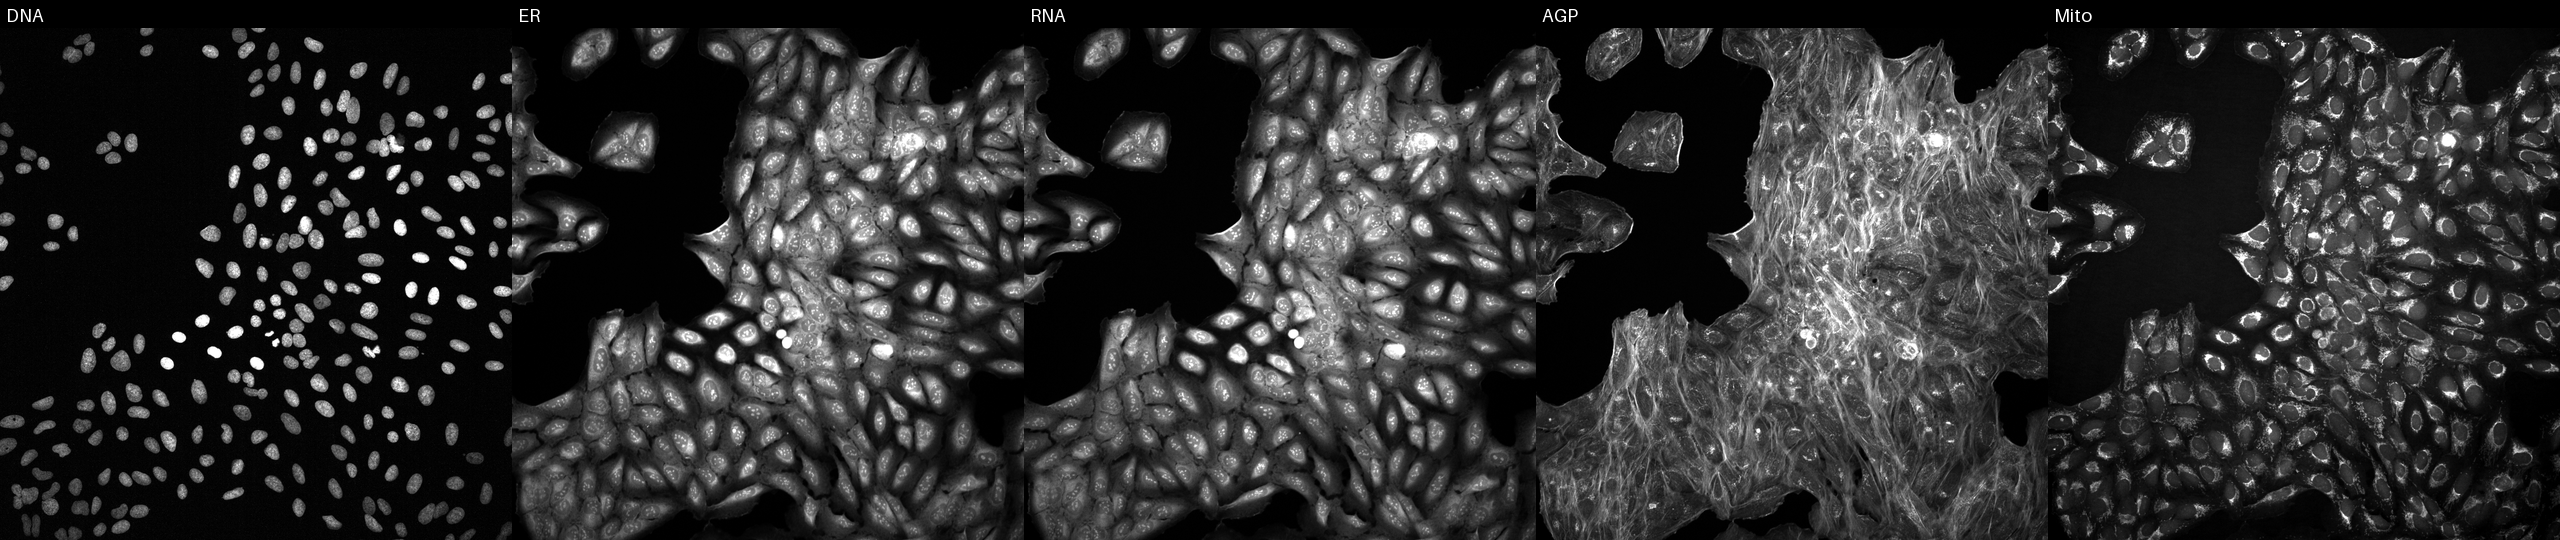
U2OS cells, Cell Painting assay, perturbed with a small-molecule compound (InChIKey JYYAHPHZNQIOEF-UHFFFAOYSA-N) (JUMP id JCP2022_043045). Panels show, left to right, Hoechst 33342, concanavalin A, SYTO 14, phalloidin and WGA, MitoTracker. Each panel is percentile-stretched 16-bit fluorescence. Source 2, plate 1053601763, well C10.